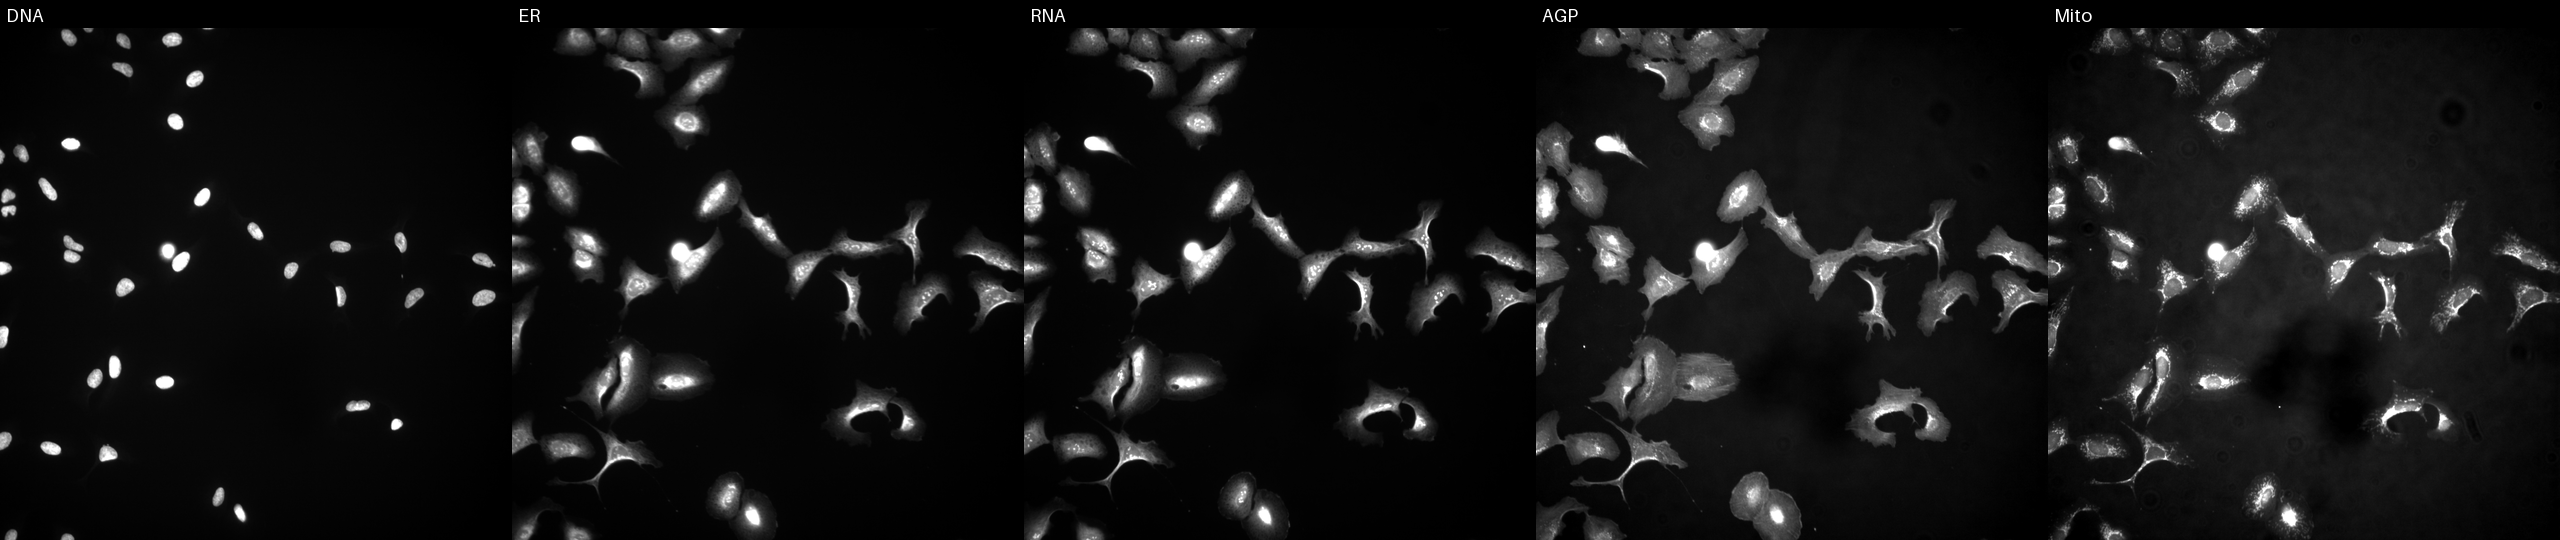
Five-channel Cell Painting image of U2OS cells overexpressing SPSB3 via ORF transduction (JUMP id JCP2022_915020). From left to right: DNA, ER, RNA, AGP, and Mito. Source 4, plate BR00124790, well J05.